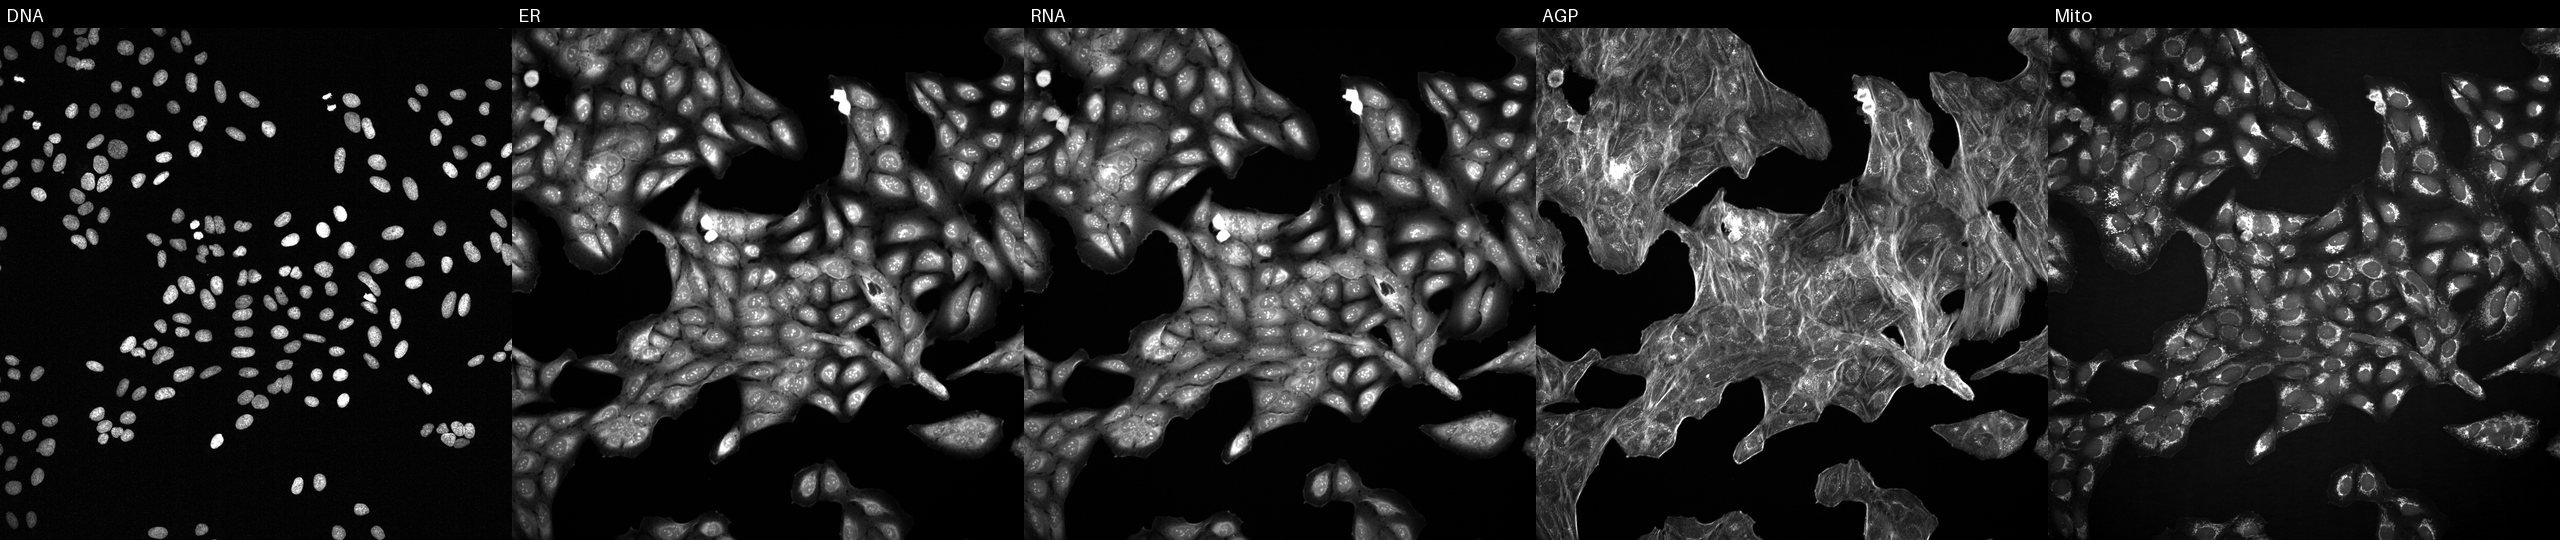
This image strip shows the five Cell Painting channels for a single field of U2OS cells treated with a small-molecule compound (JUMP id JCP2022_056731). Panels show, left to right, DNA (nuclei); ER (endoplasmic reticulum); RNA (nucleoli and cytoplasmic RNA); AGP (actin cytoskeleton, Golgi, and plasma membrane); Mito (mitochondria). Source 2, plate 1053601763, well N11.